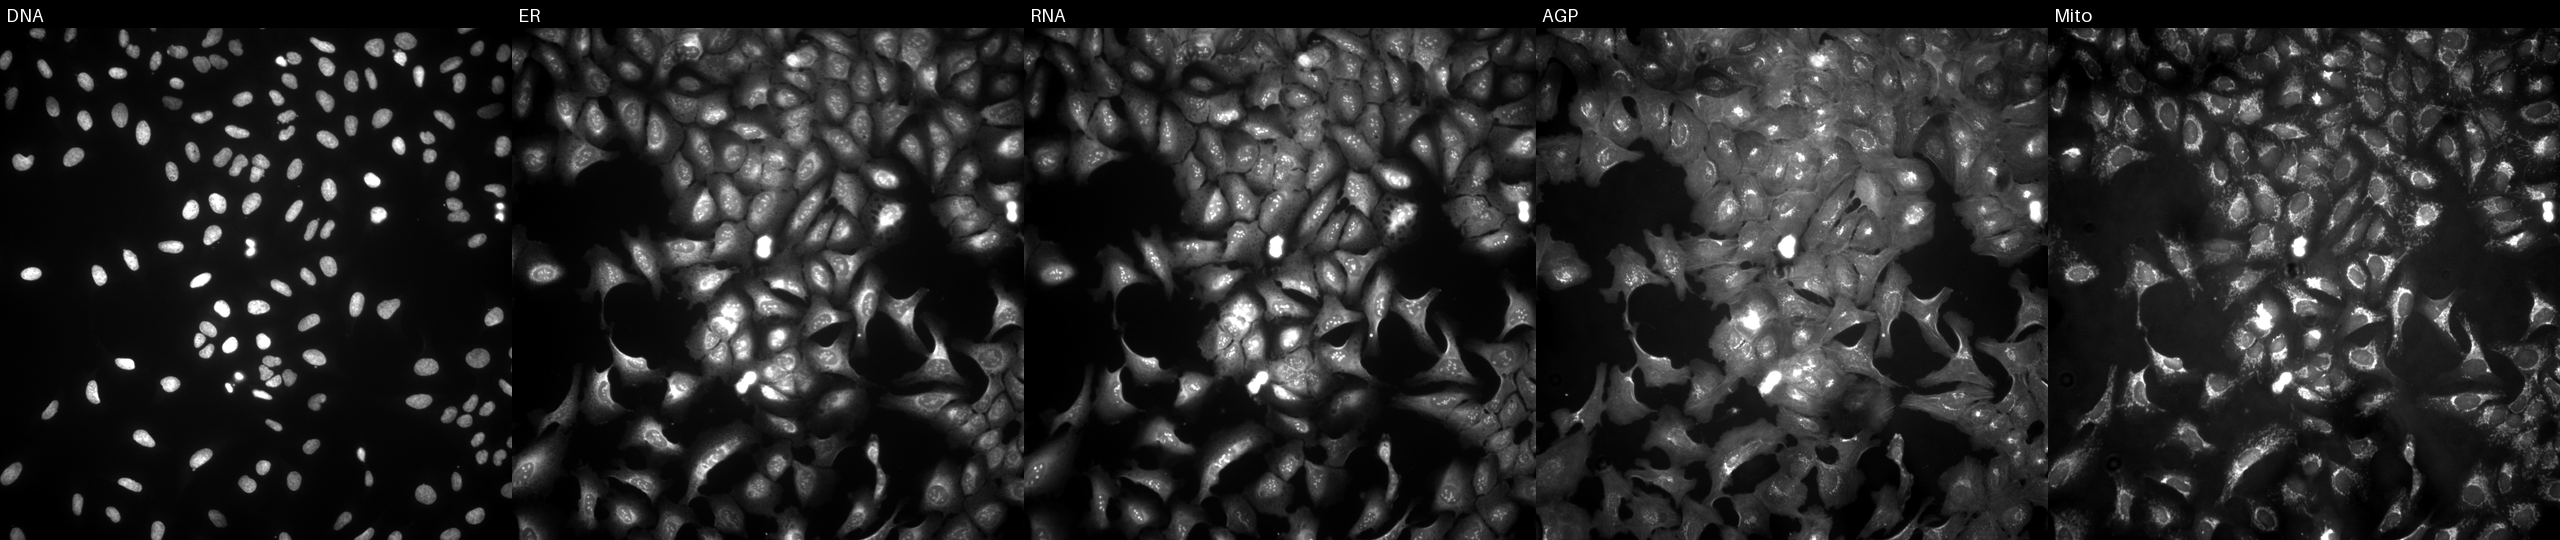
JUMP Cell Painting — ORF plate. U2OS cells transduced with an ORF construct for SERPINA3. Channels (left→right): DNA (nuclei); ER (endoplasmic reticulum); RNA (nucleoli and cytoplasmic RNA); AGP (actin cytoskeleton, Golgi, and plasma membrane); Mito (mitochondria). Source 4, plate BR00123506, well G16.